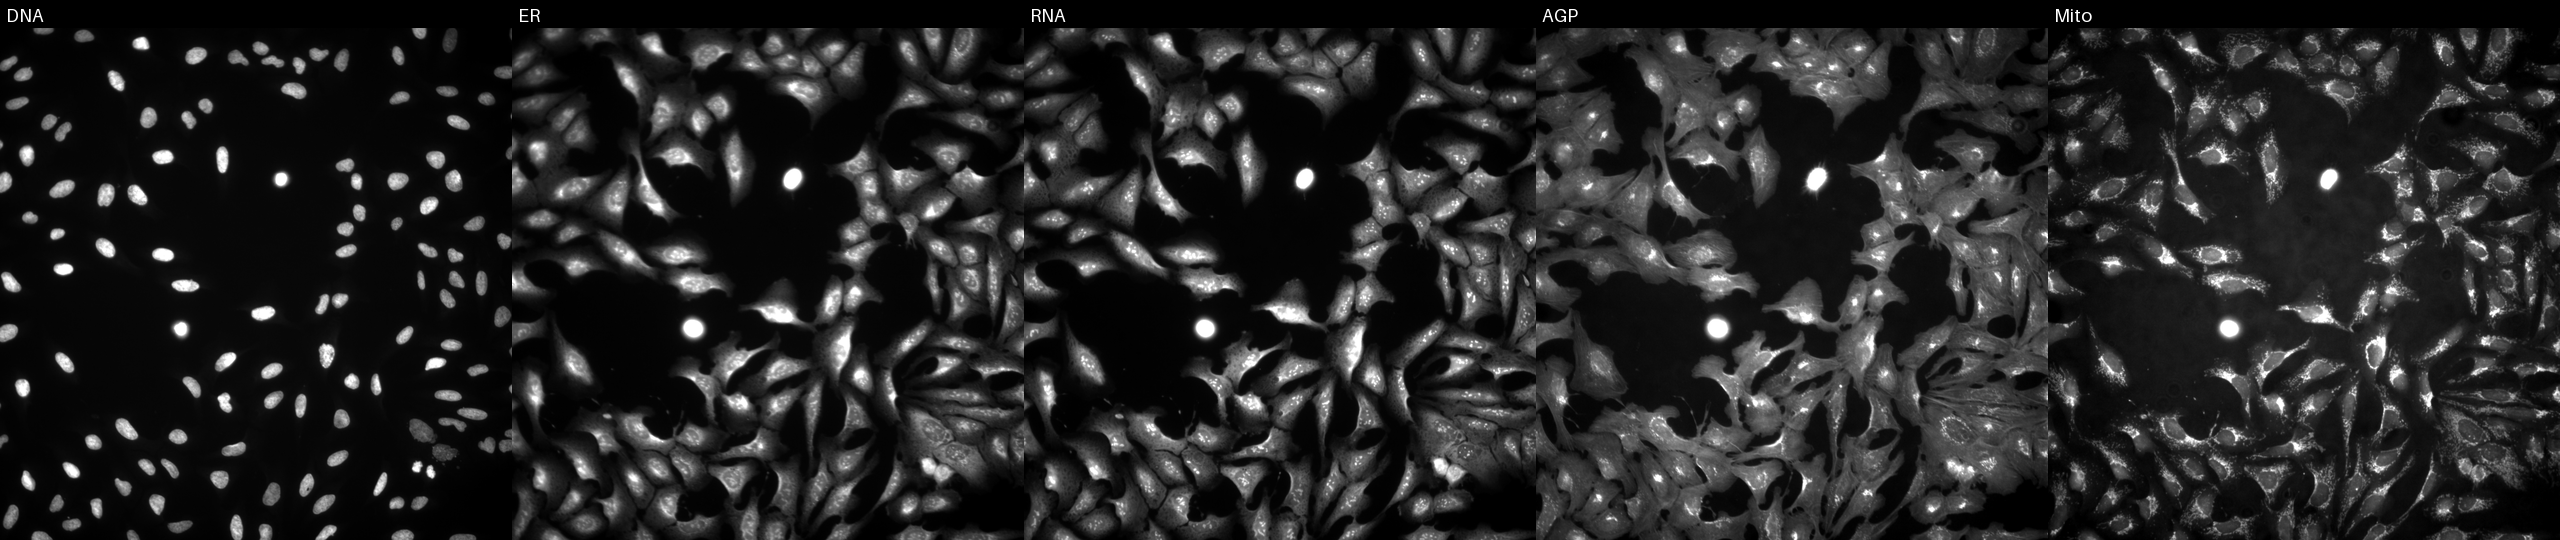
Five-channel Cell Painting image of U2OS cells overexpressing OGFOD3 via ORF transduction (JUMP id JCP2022_911744). From left to right: DNA, ER, RNA, AGP, and Mito.